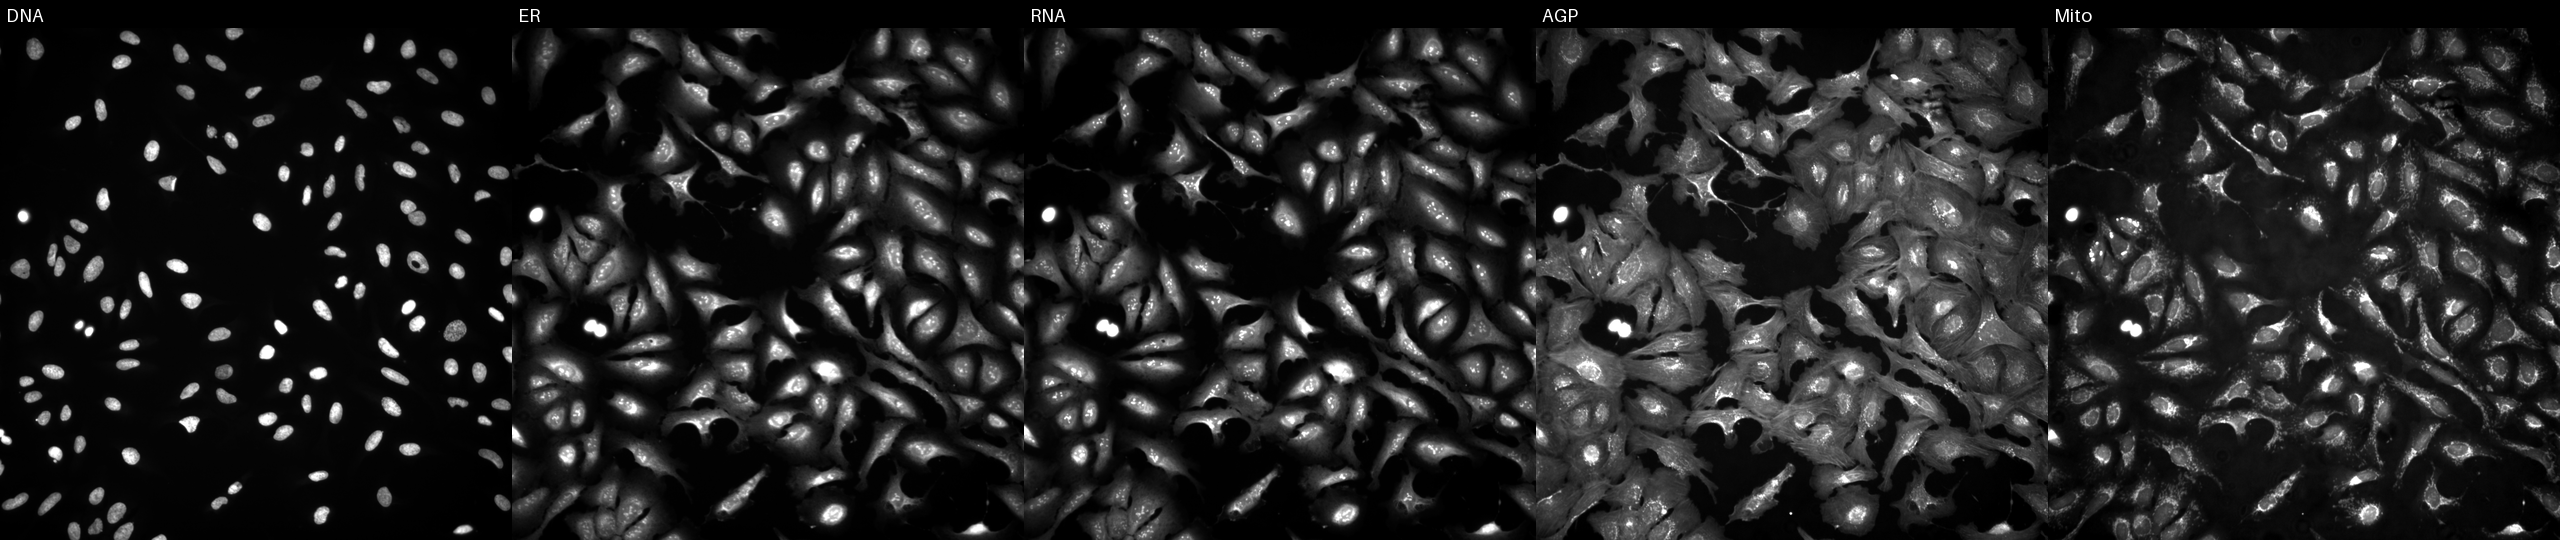
JUMP Cell Painting — ORF plate. U2OS cells with CHEK2 overexpressed (ORF). From left to right: Hoechst 33342, concanavalin A, SYTO 14, phalloidin and WGA, MitoTracker.